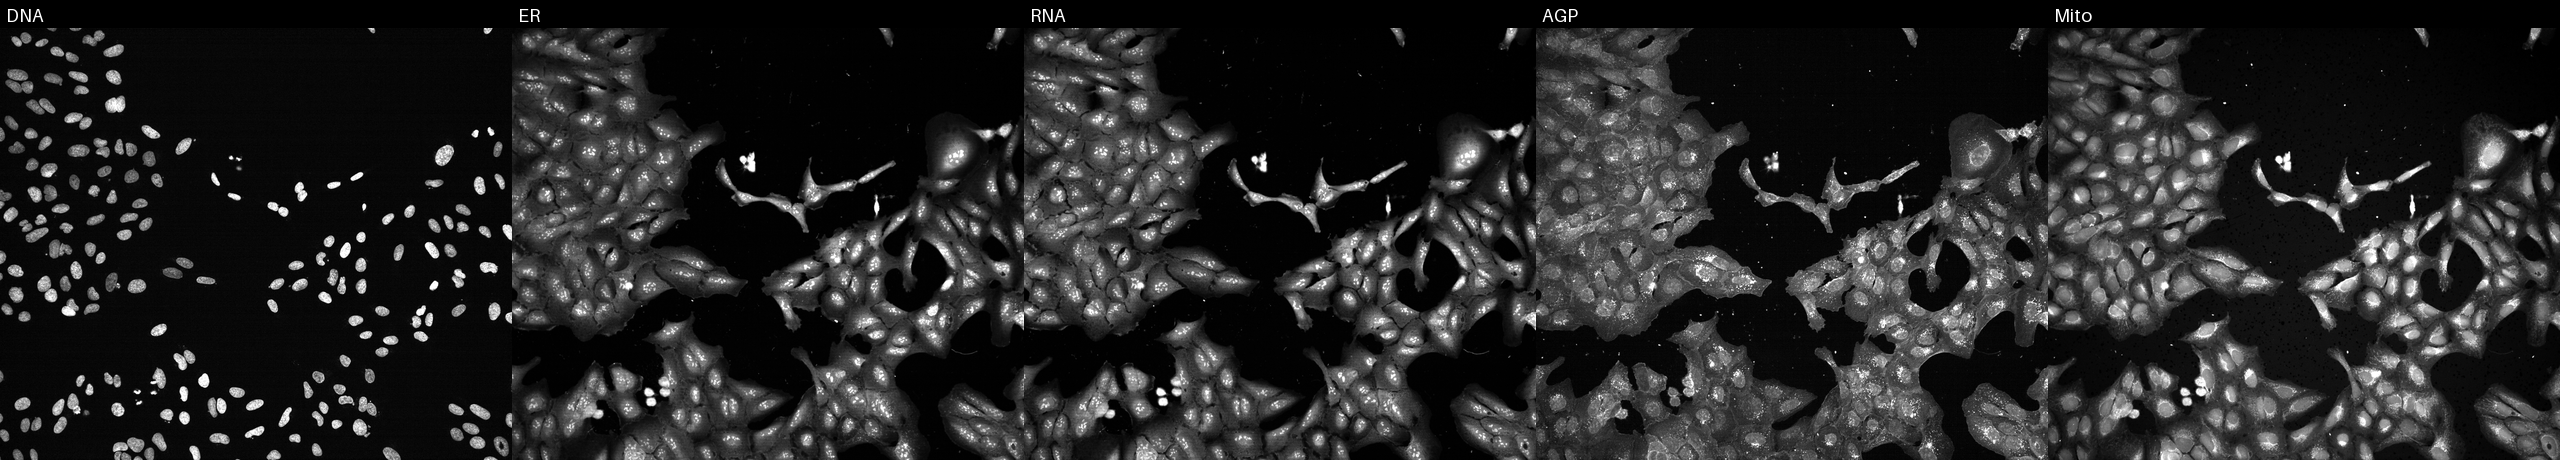
JUMP Cell Painting — CRISPR plate. U2OS cells CRISPR-edited to disrupt AKAP4 (JUMP id JCP2022_800353). Channels (left→right): DNA (nuclei); ER (endoplasmic reticulum); RNA (nucleoli and cytoplasmic RNA); AGP (actin cytoskeleton, Golgi, and plasma membrane); Mito (mitochondria). Source 13, plate CP-CC9-R1-02, well E06.